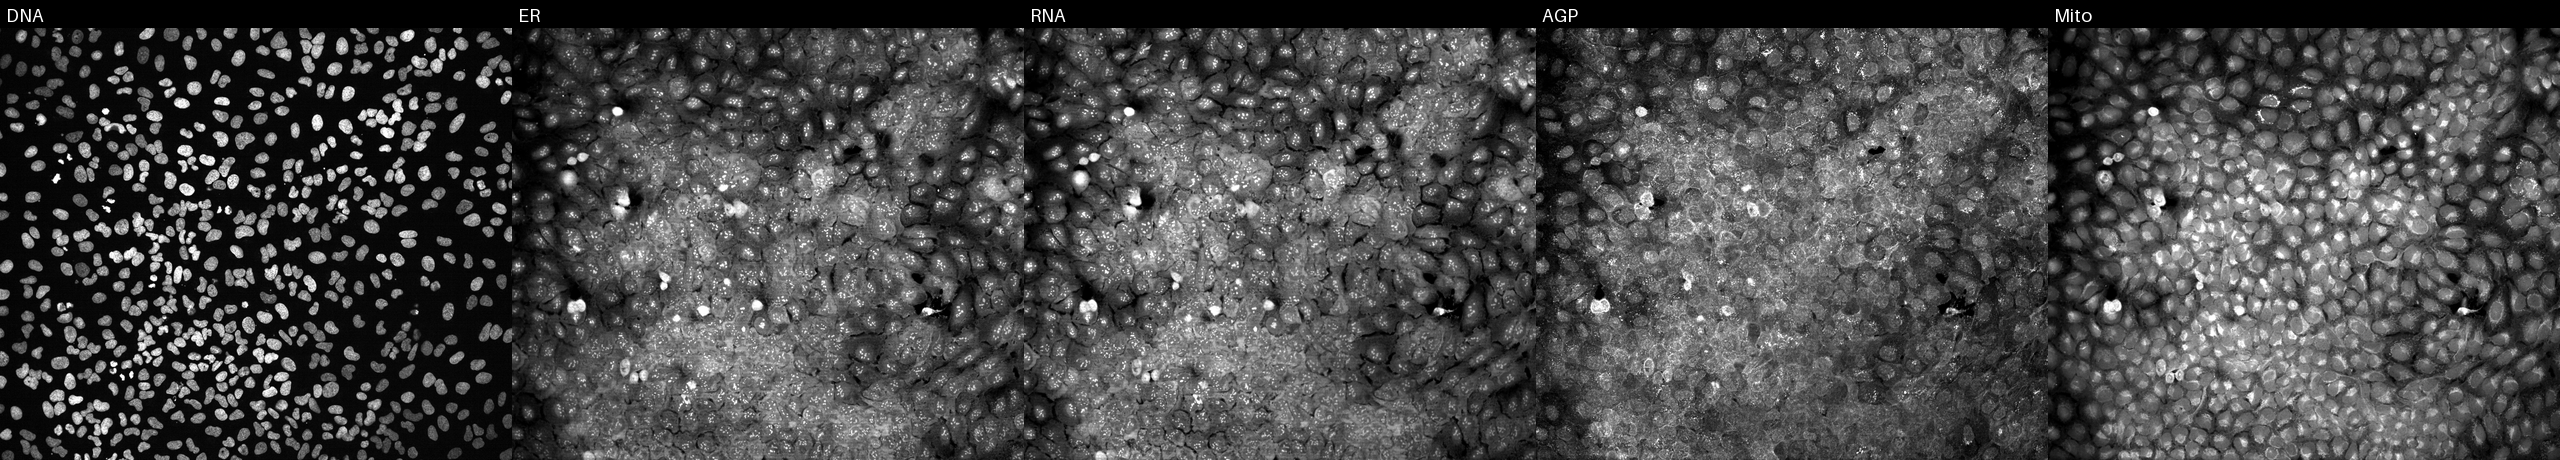
High-content fluorescence microscopy (Cell Painting). Cell line: U2OS. Perturbation: with GFPT2 knocked out by CRISPR. Panels show, left to right, DNA (nuclei); ER (endoplasmic reticulum); RNA (nucleoli and cytoplasmic RNA); AGP (actin cytoskeleton, Golgi, and plasma membrane); Mito (mitochondria). Source 13, plate CP-CC9-R1-02, well J16.